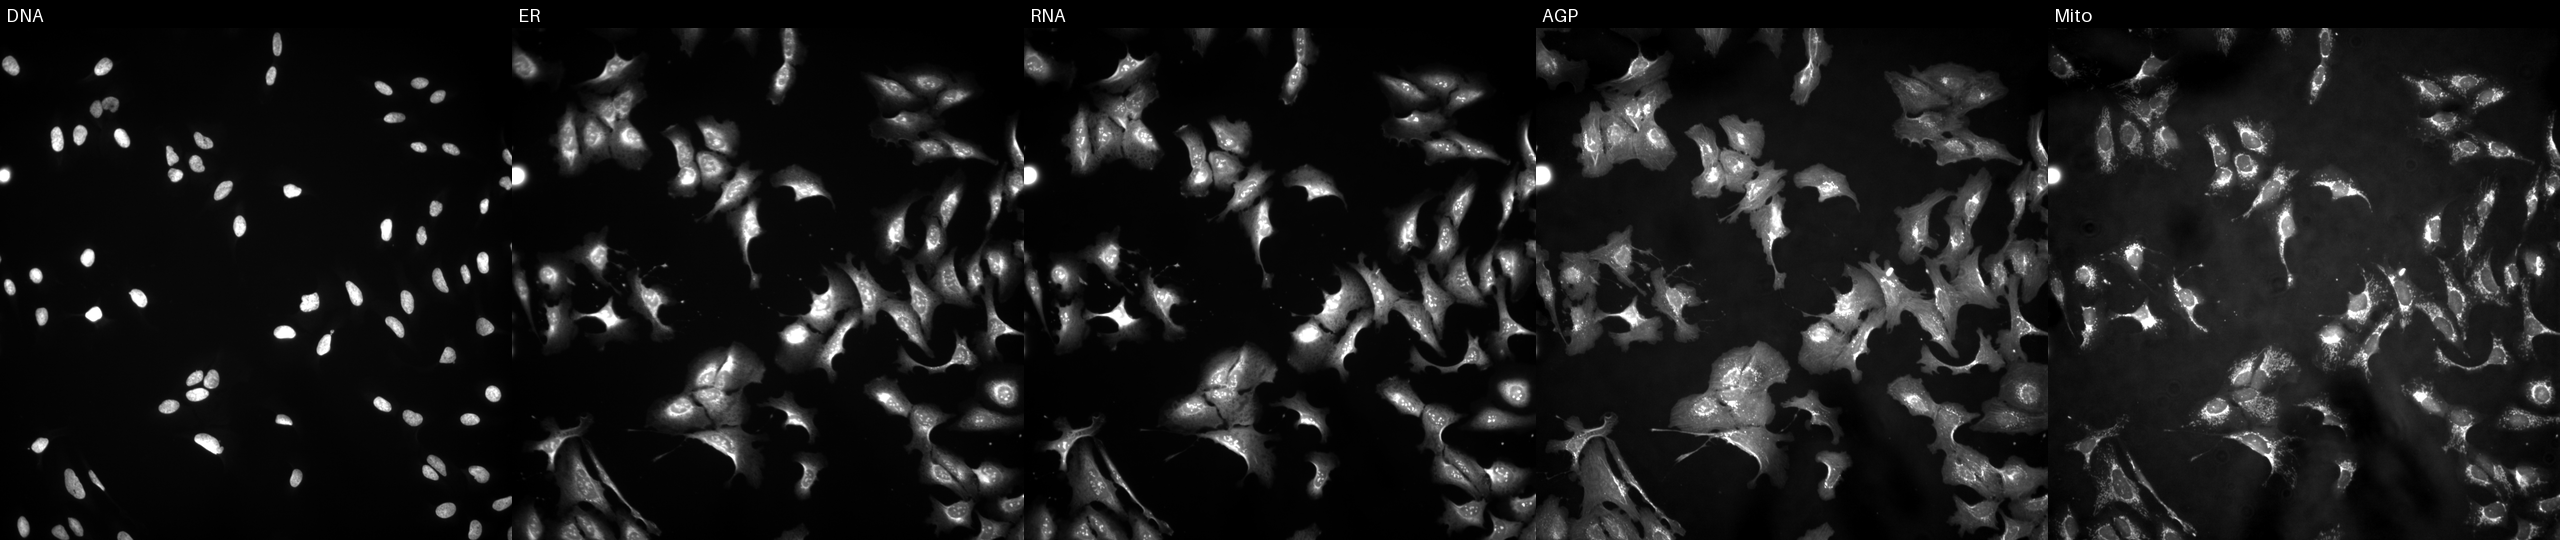
From left to right: DNA (nuclei); ER (endoplasmic reticulum); RNA (nucleoli and cytoplasmic RNA); AGP (actin cytoskeleton, Golgi, and plasma membrane); Mito (mitochondria). U2OS osteosarcoma cells with GNB2 overexpressed (ORF). Cell Painting assay, JUMP-CP dataset. Source 4, plate BR00121543, well P05.